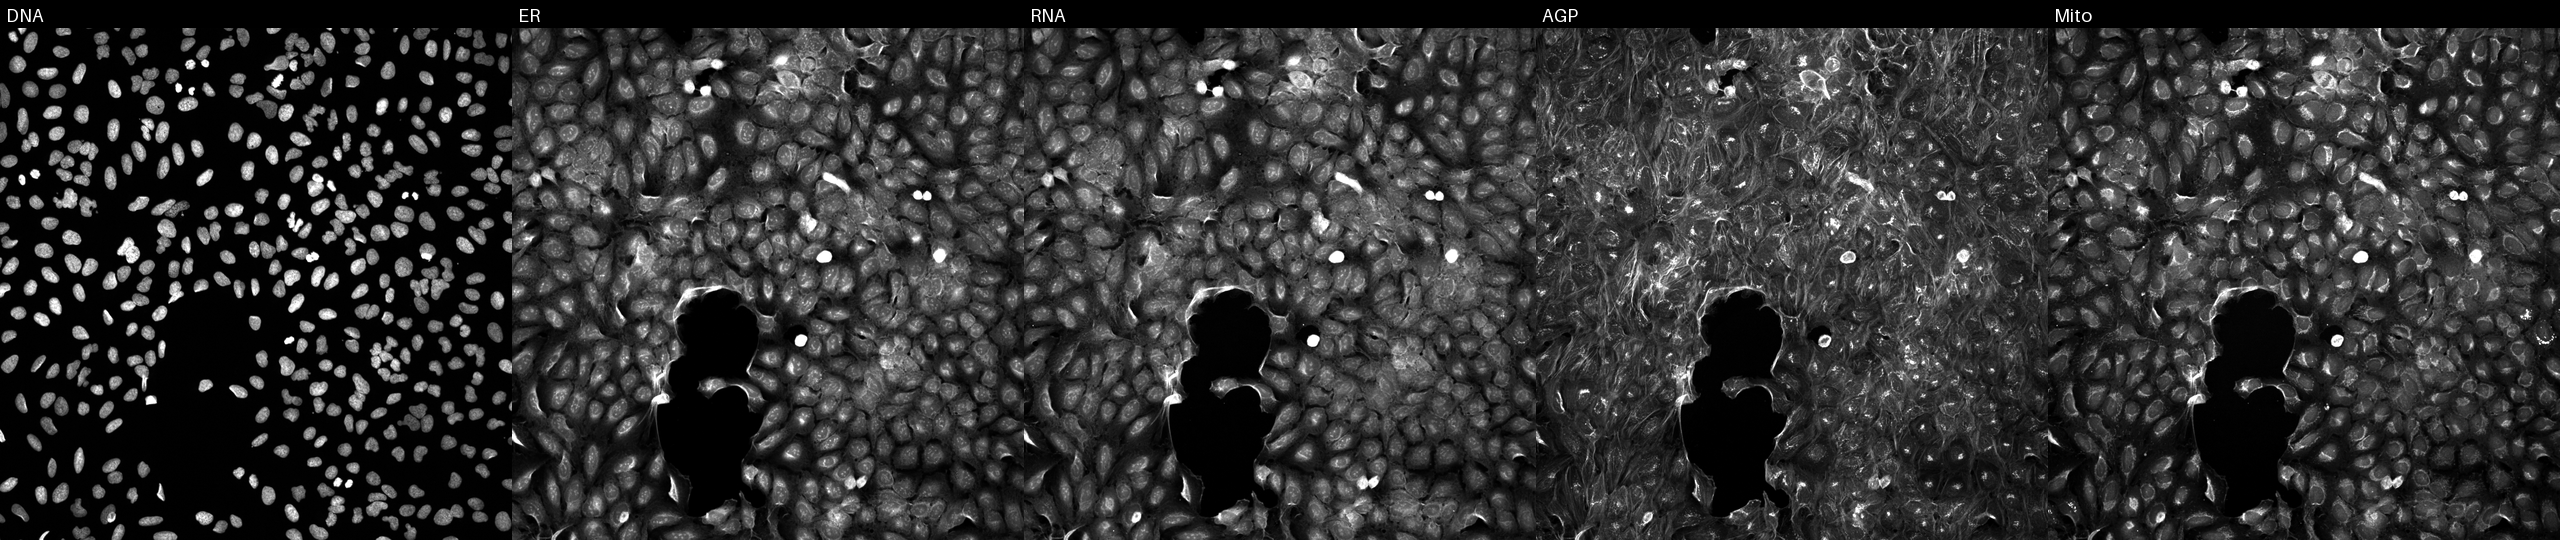
This image strip shows the five Cell Painting channels for a single field of U2OS cells perturbed with a small-molecule compound (InChIKey WSAFDHMOLSNCFD-UHFFFAOYSA-N) [SMILES: CCN1CCC(N(C(=O)c2ccc(-n3cnnn3)cc2)C2CC2)CC1]. The five panels, left to right, show DNA (nuclei); ER (endoplasmic reticulum); RNA (nucleoli and cytoplasmic RNA); AGP (actin cytoskeleton, Golgi, and plasma membrane); Mito (mitochondria).